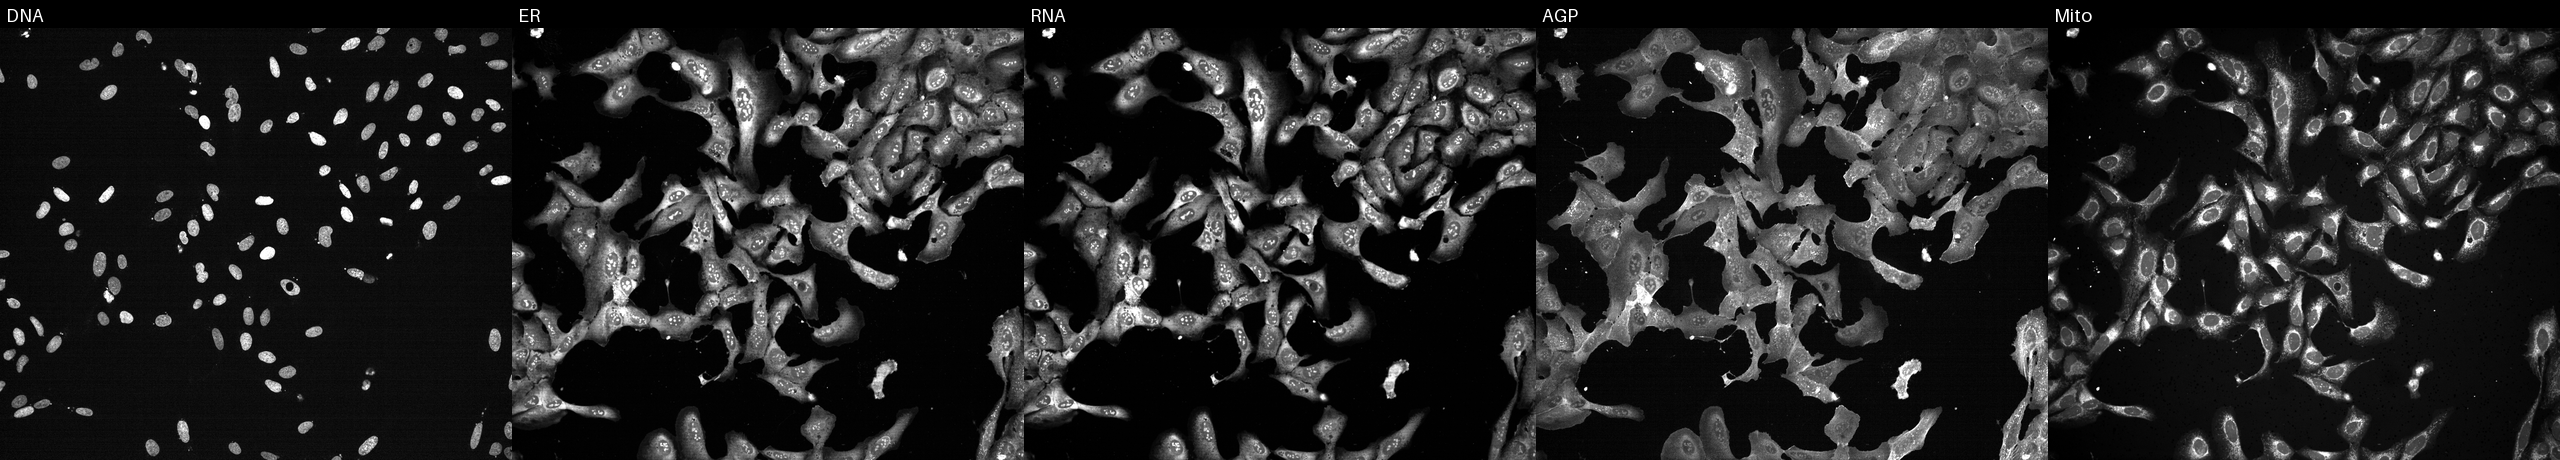
This image strip shows the five Cell Painting channels for a single field of U2OS cells following CRISPR knockout of POLR2J. Channels (left→right): Hoechst 33342, concanavalin A, SYTO 14, phalloidin and WGA, MitoTracker. Source 13, plate CP-CC9-R2-02, well E10.